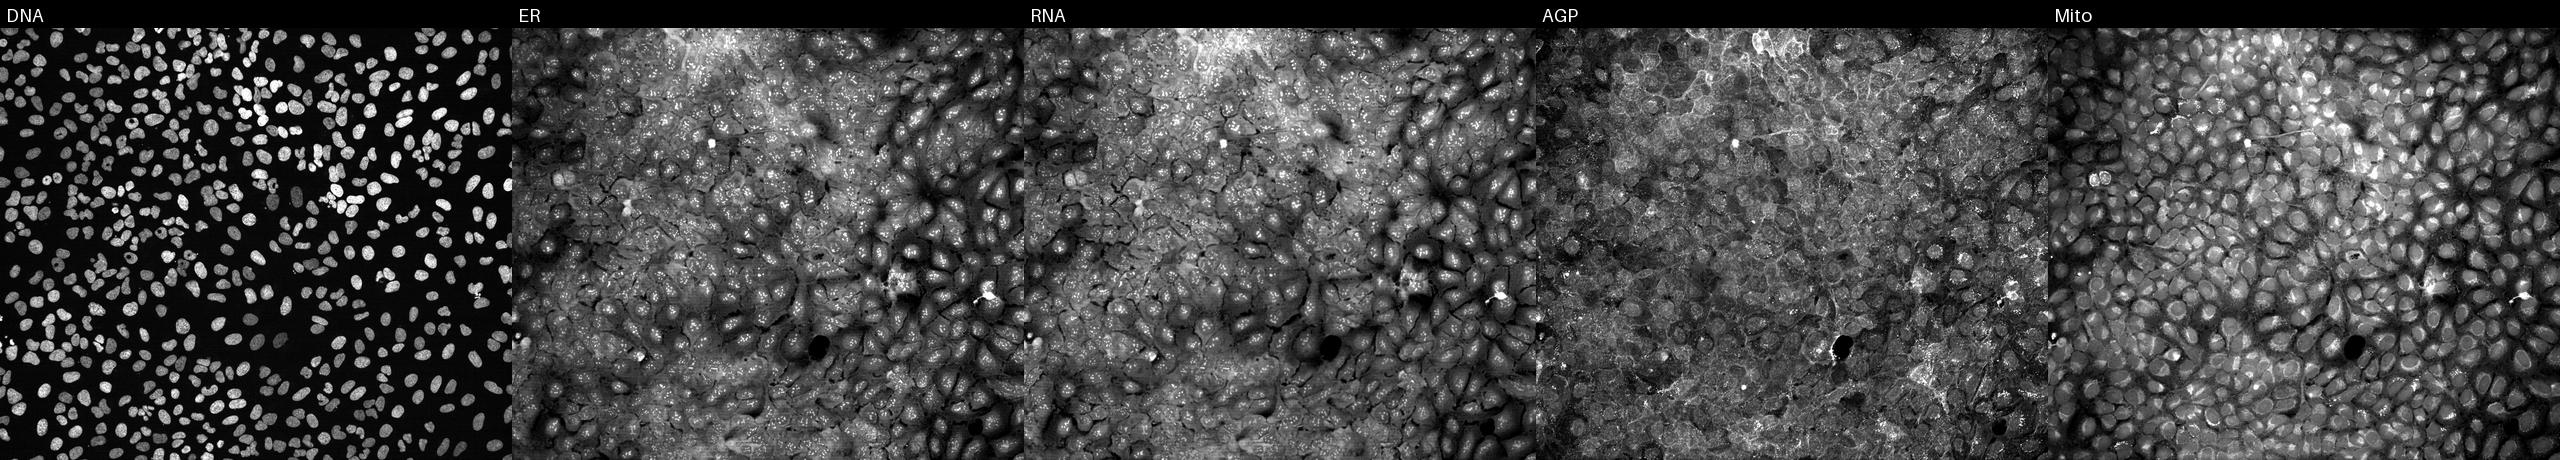
JUMP Cell Painting — CRISPR plate. U2OS cells following CRISPR knockout of CHPF2 (JUMP id JCP2022_801303). From left to right: Hoechst 33342, concanavalin A, SYTO 14, phalloidin and WGA, MitoTracker. Source 13, plate CP-CC9-R1-02, well F08.